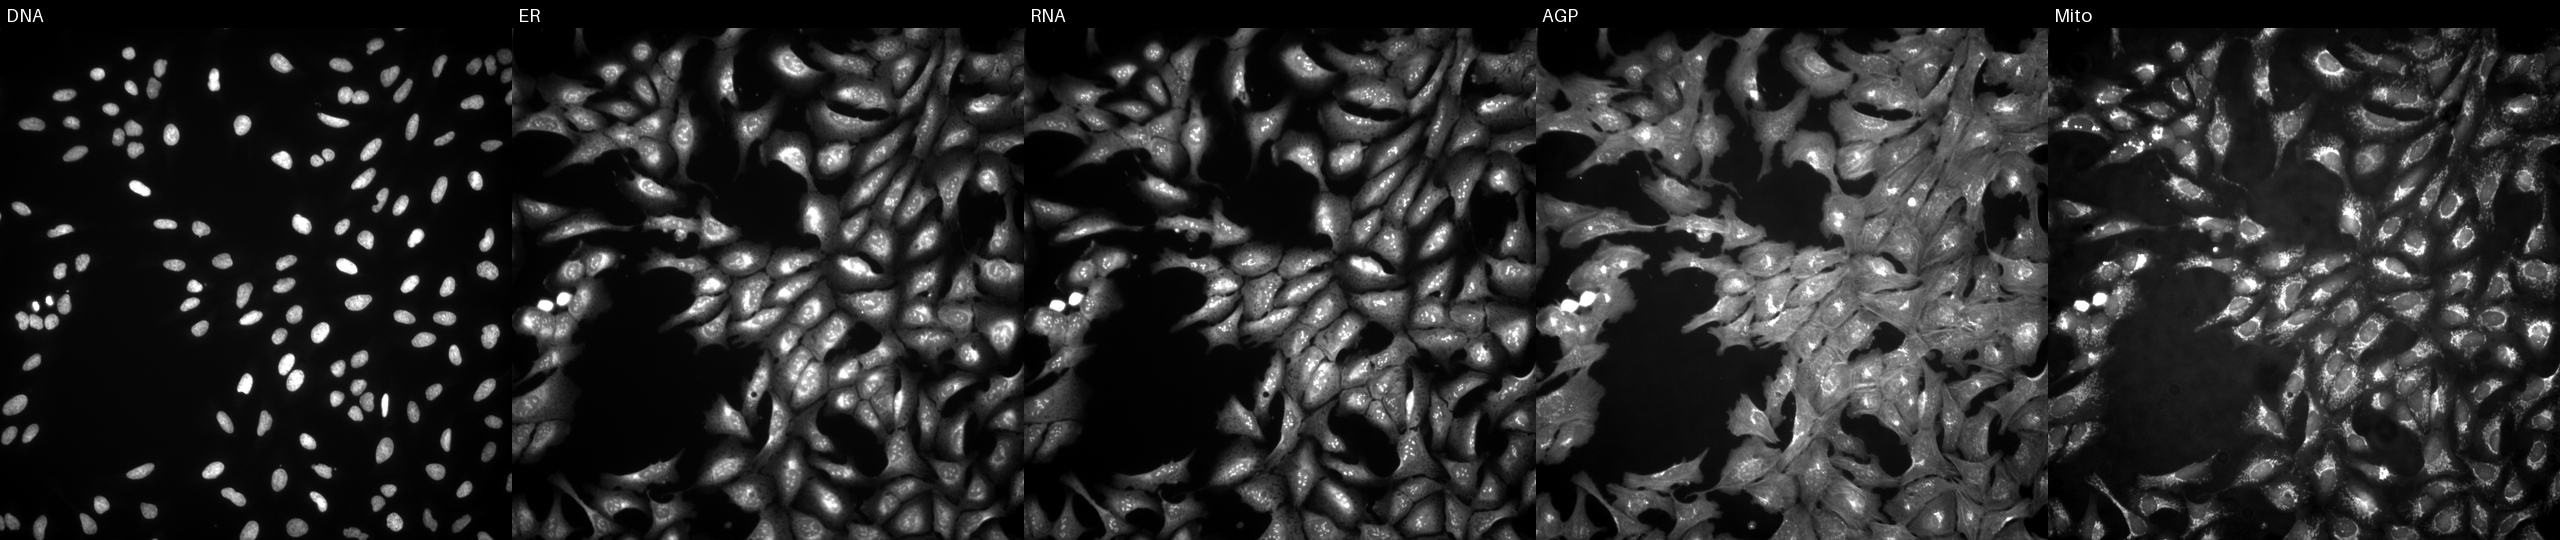
Five-channel Cell Painting image of U2OS cells with FCHO2 overexpressed (ORF) (JUMP id JCP2022_913400). Channels (left→right): DNA, ER, RNA, AGP, and Mito. Source 4, plate BR00123509, well O15.